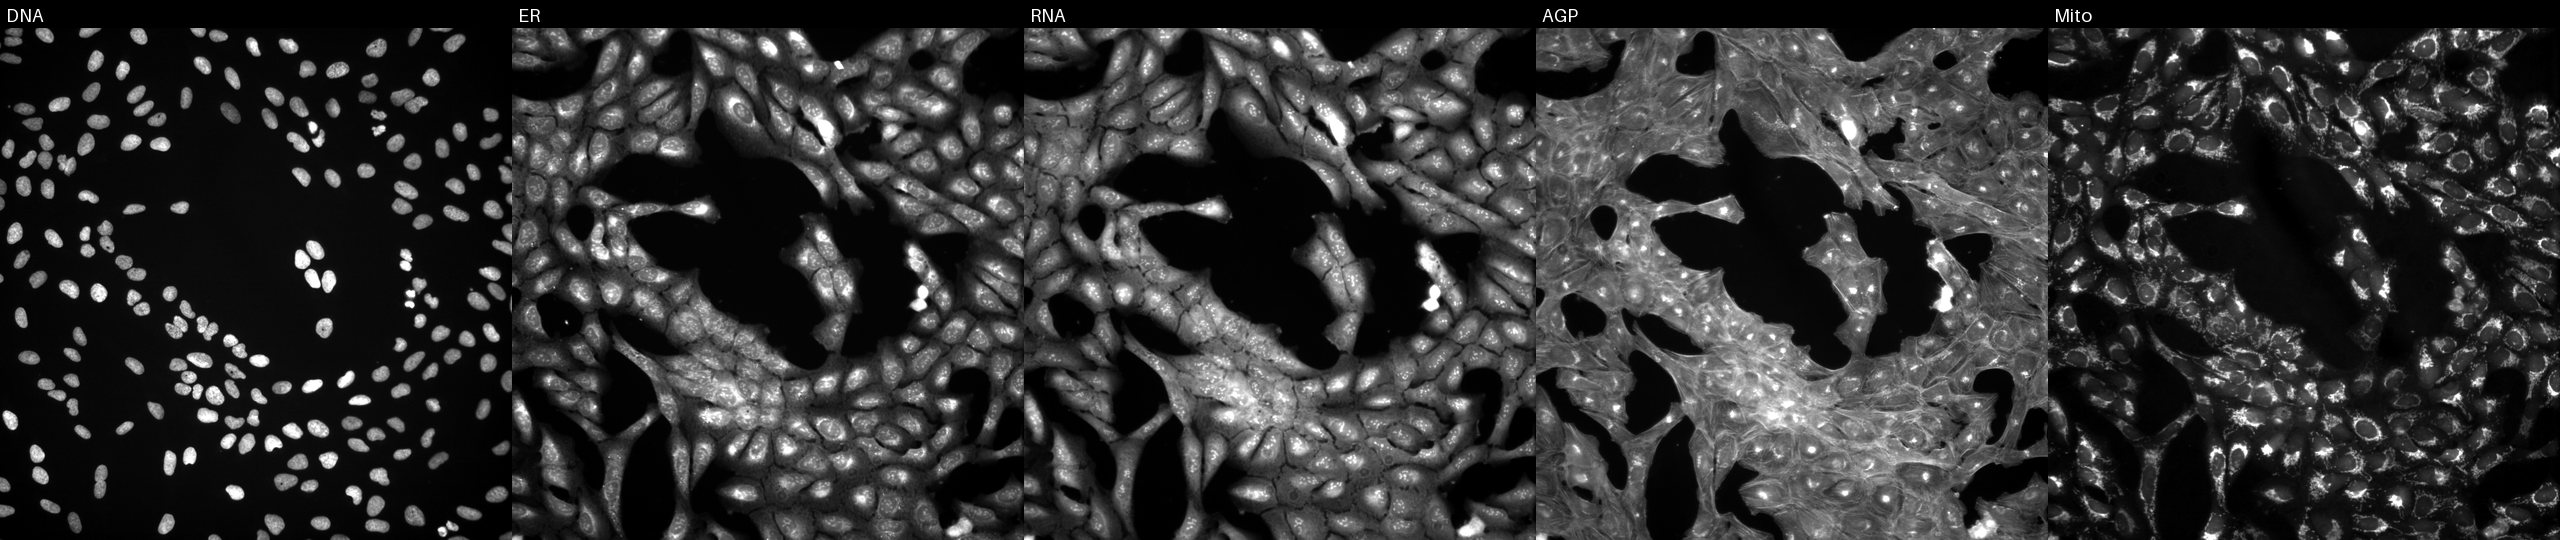
Panels show, left to right, DNA (nuclei); ER (endoplasmic reticulum); RNA (nucleoli and cytoplasmic RNA); AGP (actin cytoskeleton, Golgi, and plasma membrane); Mito (mitochondria). U2OS osteosarcoma cells treated with DMSO vehicle only (negative control). Cell Painting assay, JUMP-CP dataset.